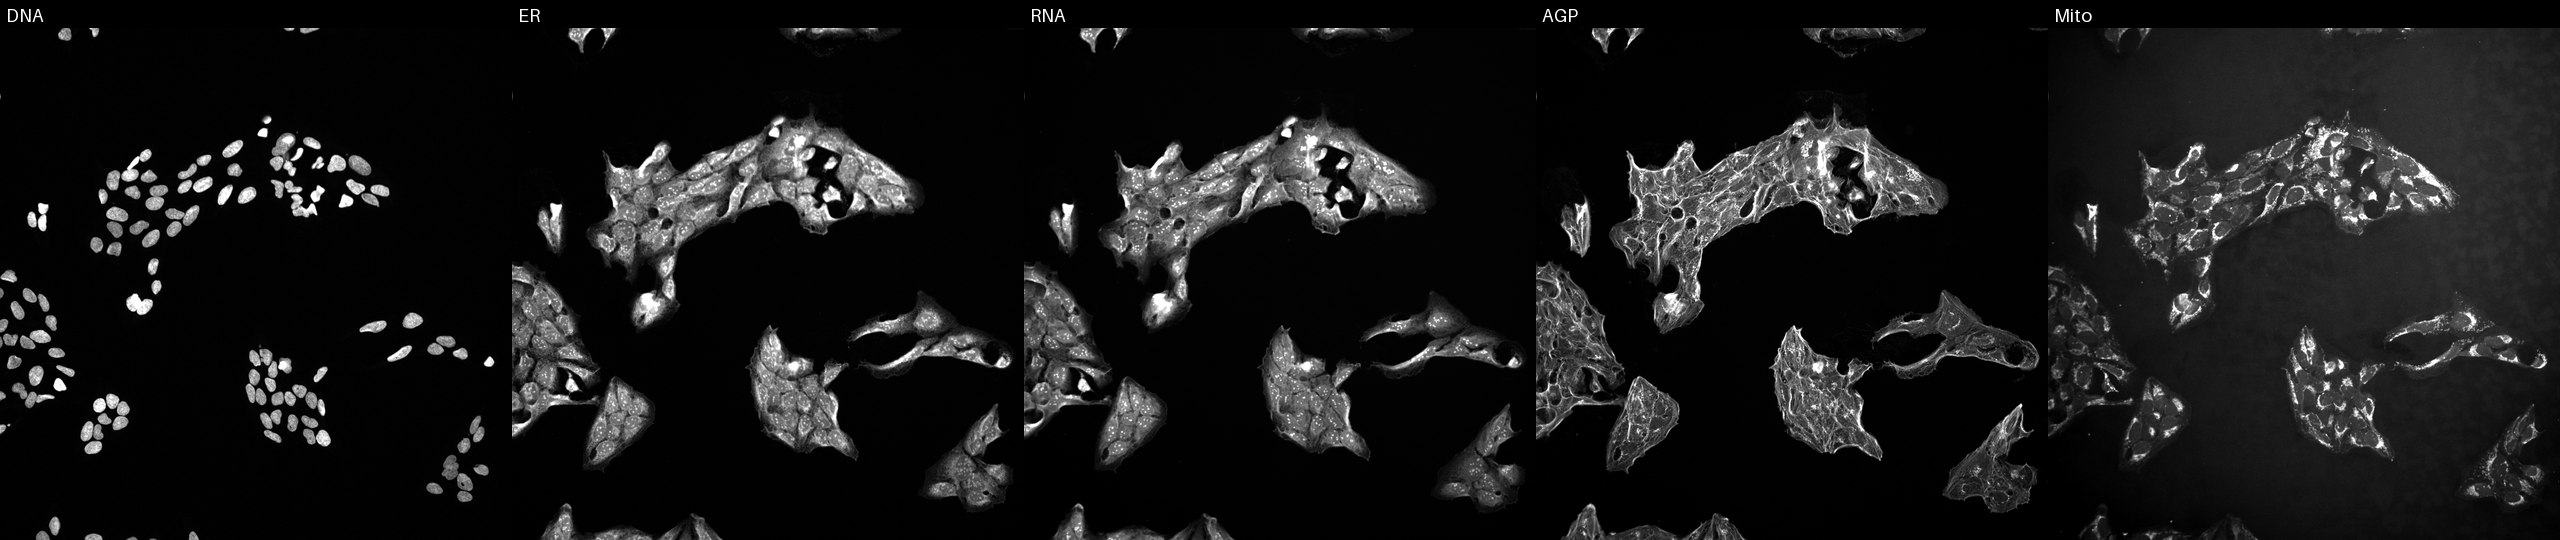
High-content fluorescence microscopy (Cell Painting). Cell line: U2OS. Perturbation: exposed to a small-molecule compound (InChIKey PBBRWFOVCUAONR-UHFFFAOYSA-N) (JUMP id JCP2022_067432). Channels (left→right): Hoechst 33342, concanavalin A, SYTO 14, phalloidin and WGA, MitoTracker. Source 10, plate Dest210726-160150, well C03.